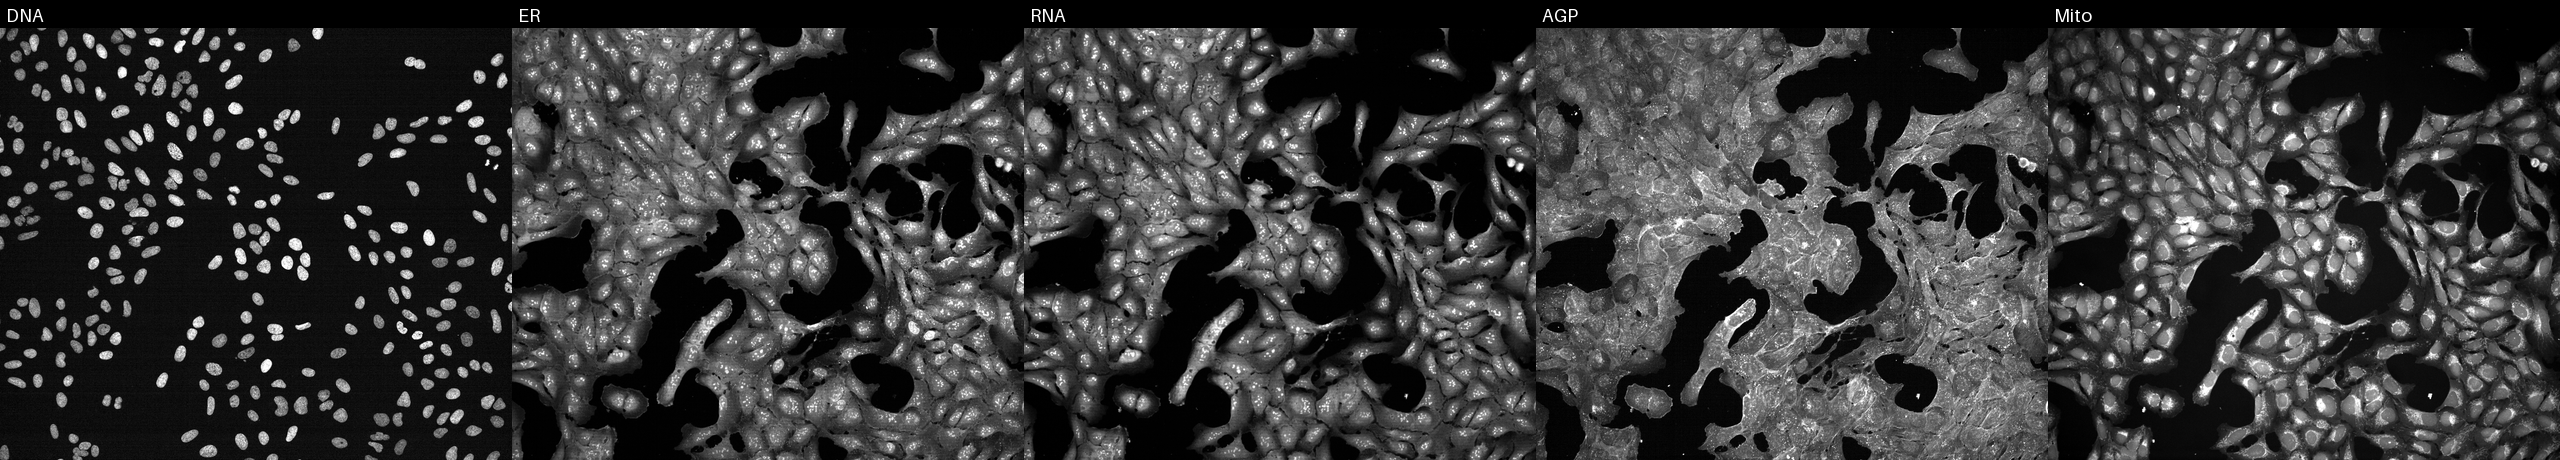
This image strip shows the five Cell Painting channels for a single field of U2OS cells treated with DMSO vehicle only (negative control). From left to right: DNA, ER, RNA, AGP, and Mito. Source 7, plate CP2-SC1-25, well E08.